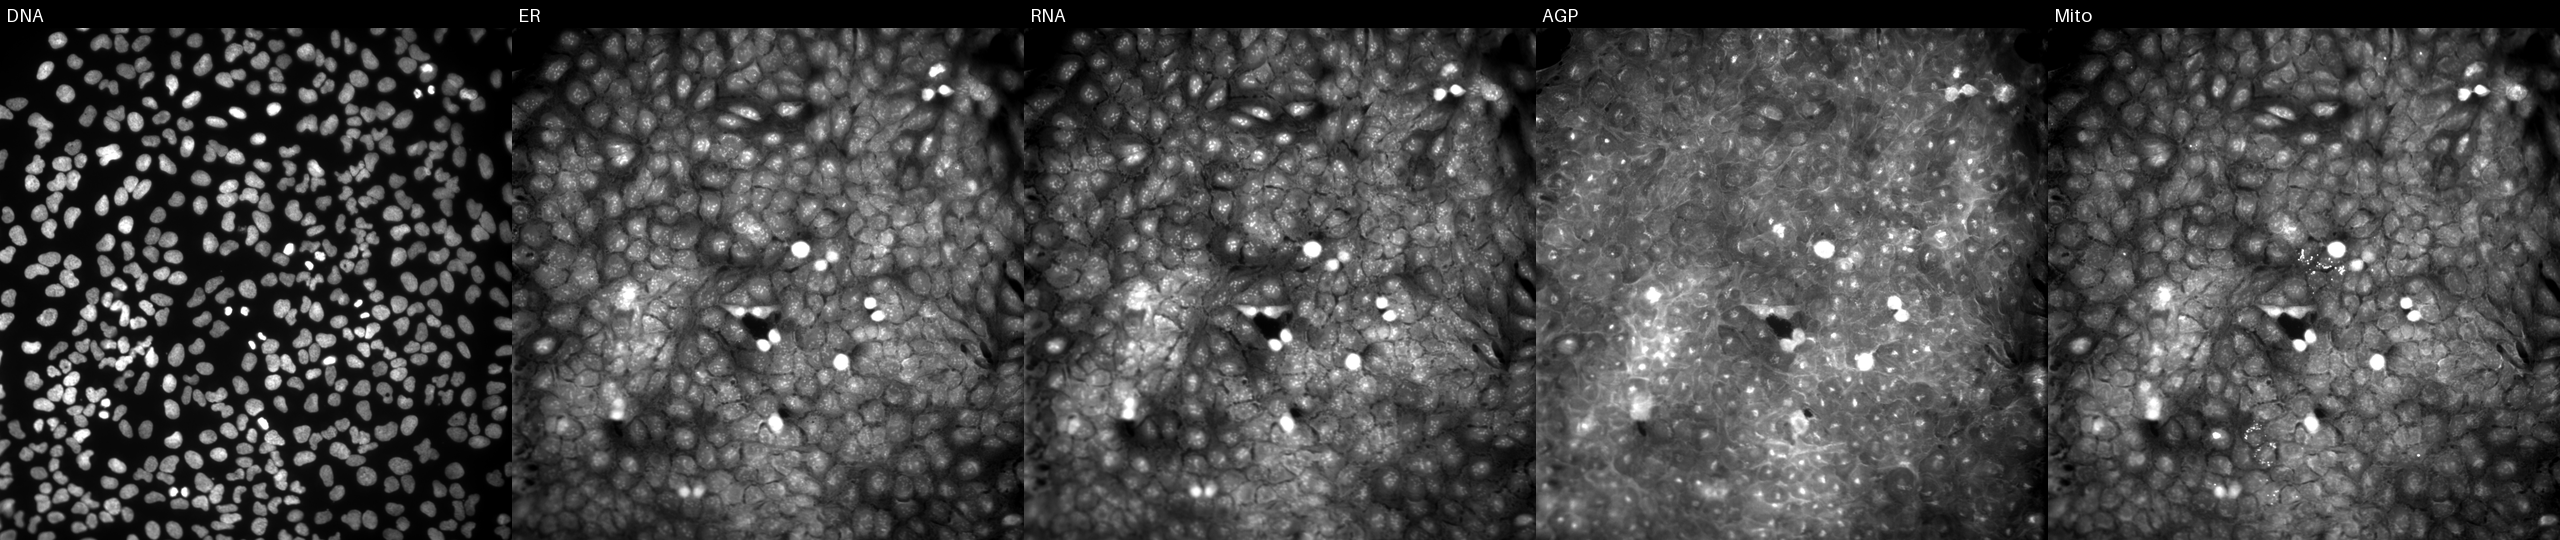
The five panels, left to right, show DNA, ER, RNA, AGP, and Mito. U2OS osteosarcoma cells treated with a small-molecule compound [SMILES: CCc1n[nH]c(=NC(=O)CSc2nc3c(C)cccc3[nH]2)s1] (JUMP id JCP2022_001933). Cell Painting assay, JUMP-CP dataset.